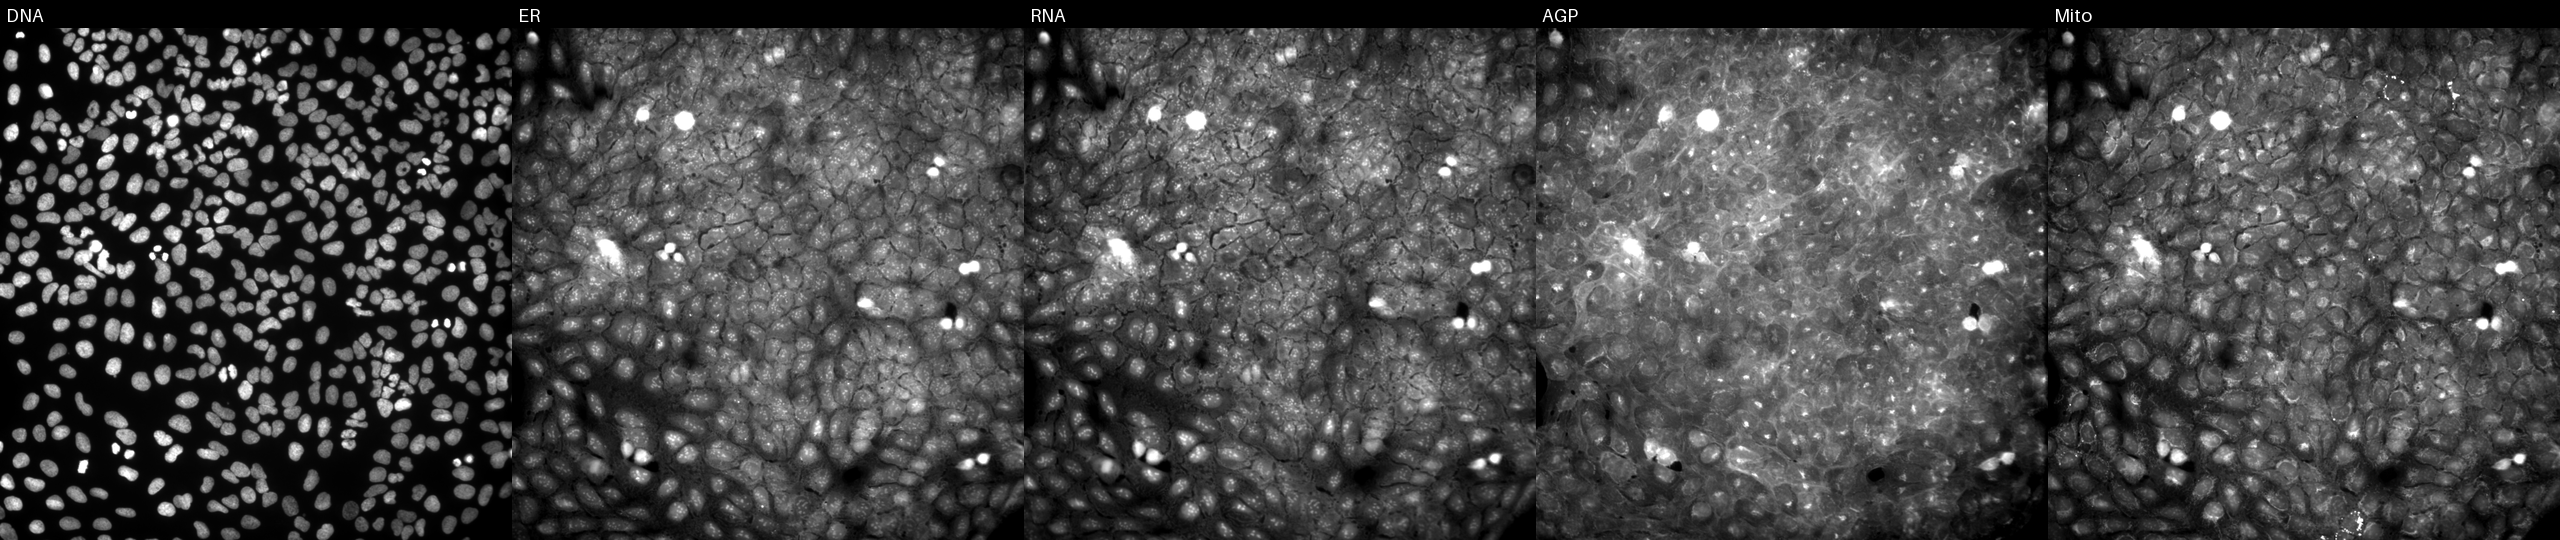
High-content fluorescence microscopy (Cell Painting). Cell line: U2OS. Perturbation: treated with a small-molecule compound (InChIKey KPVLEOSCPGDCDF-UHFFFAOYSA-N). The five panels, left to right, show DNA, ER, RNA, AGP, and Mito.